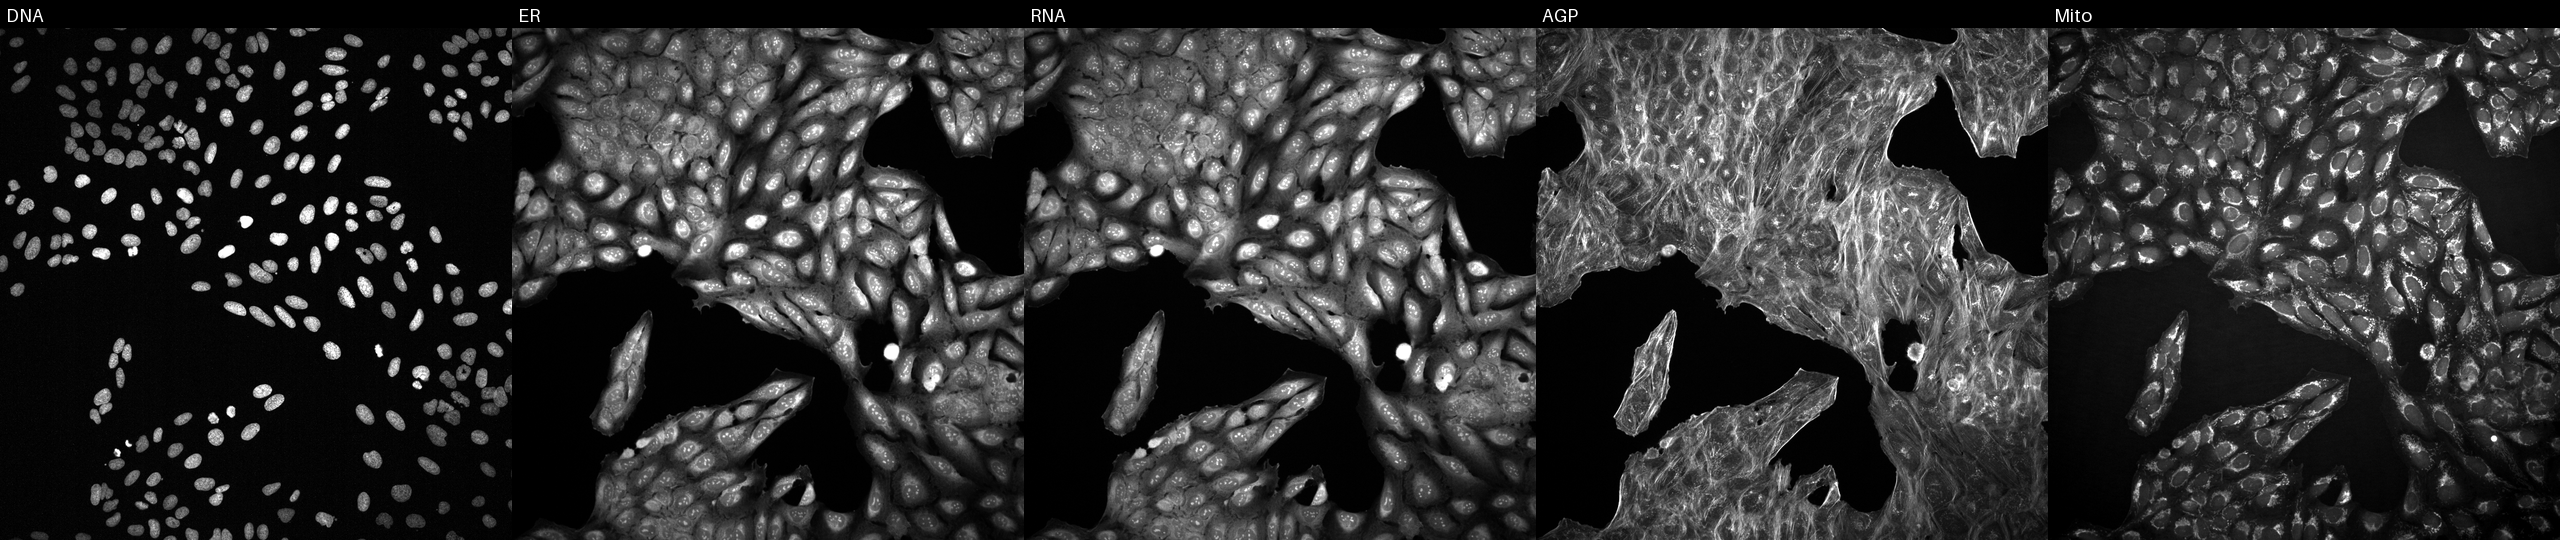
This image strip shows the five Cell Painting channels for a single field of U2OS cells with an unidentified perturbation (not annotated in JUMP metadata). Panels show, left to right, DNA (nuclei); ER (endoplasmic reticulum); RNA (nucleoli and cytoplasmic RNA); AGP (actin cytoskeleton, Golgi, and plasma membrane); Mito (mitochondria).